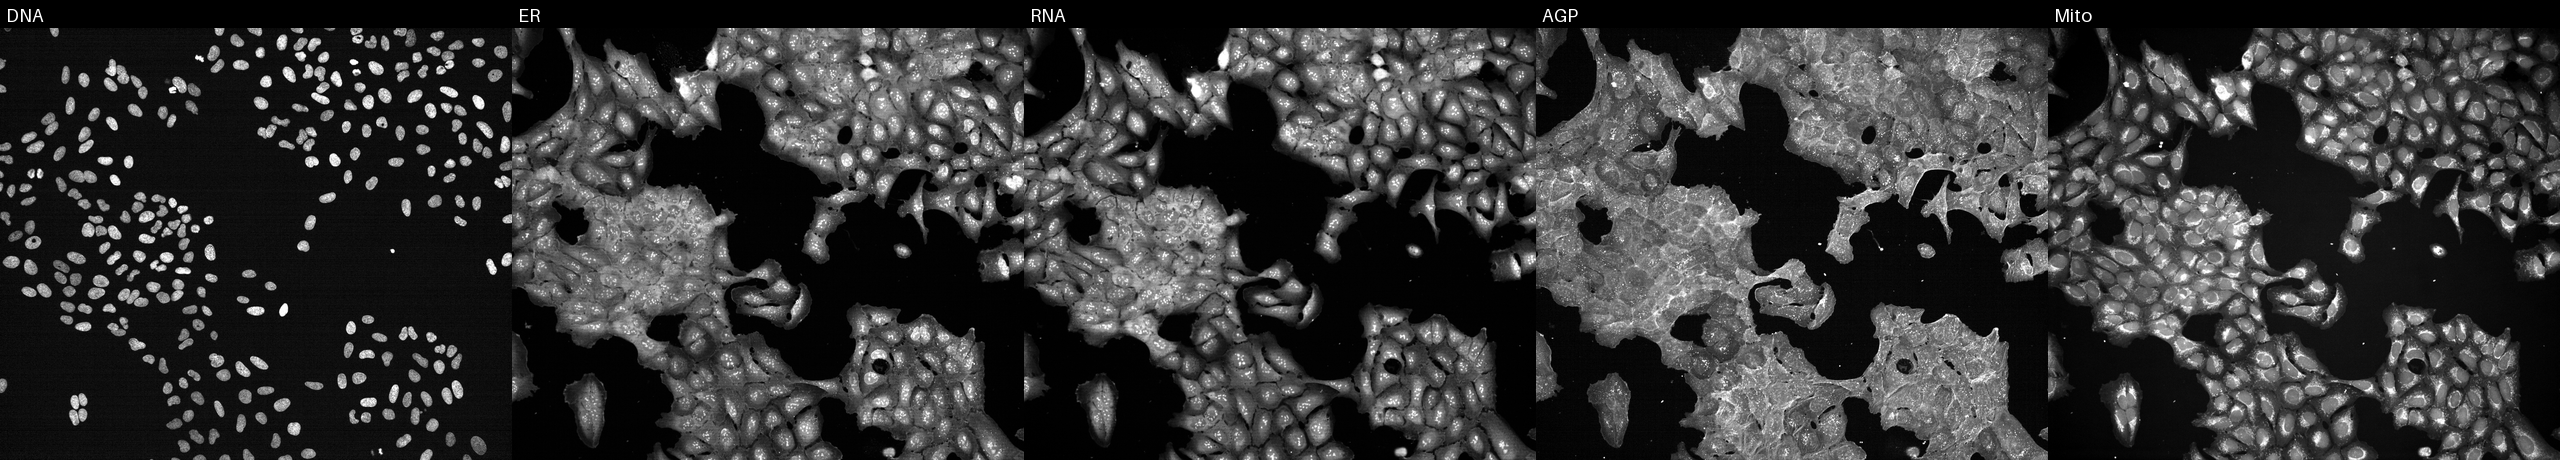
U2OS cells, Cell Painting assay, perturbed with a small-molecule compound (JUMP id JCP2022_050271). The five panels, left to right, show DNA, ER, RNA, AGP, and Mito. Each panel is percentile-stretched 16-bit fluorescence.